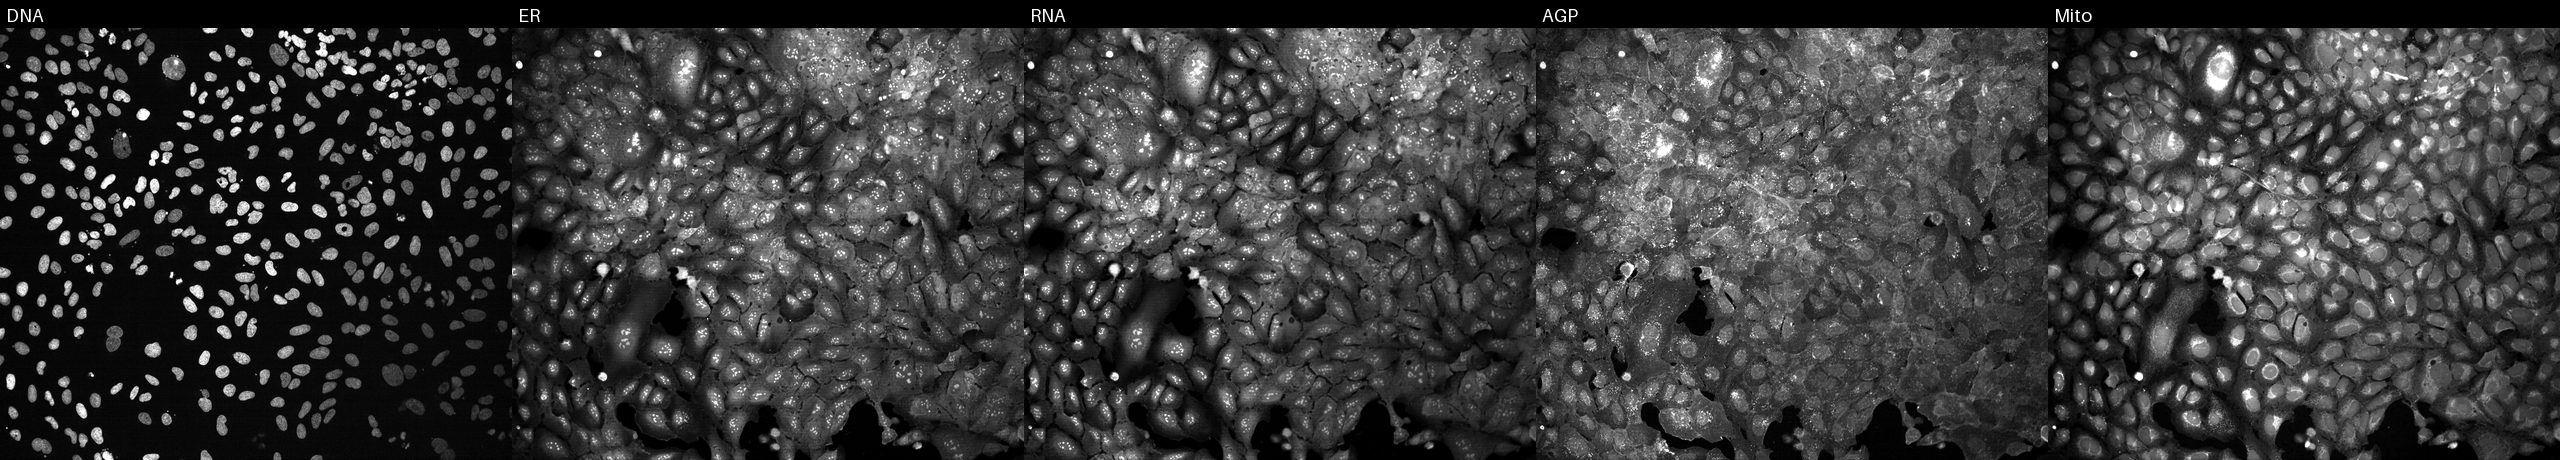
Five-channel Cell Painting image of U2OS cells following CRISPR knockout of CD160. The five panels, left to right, show Hoechst 33342, concanavalin A, SYTO 14, phalloidin and WGA, MitoTracker. Source 13, plate CP-CC9-R1-01, well G22.